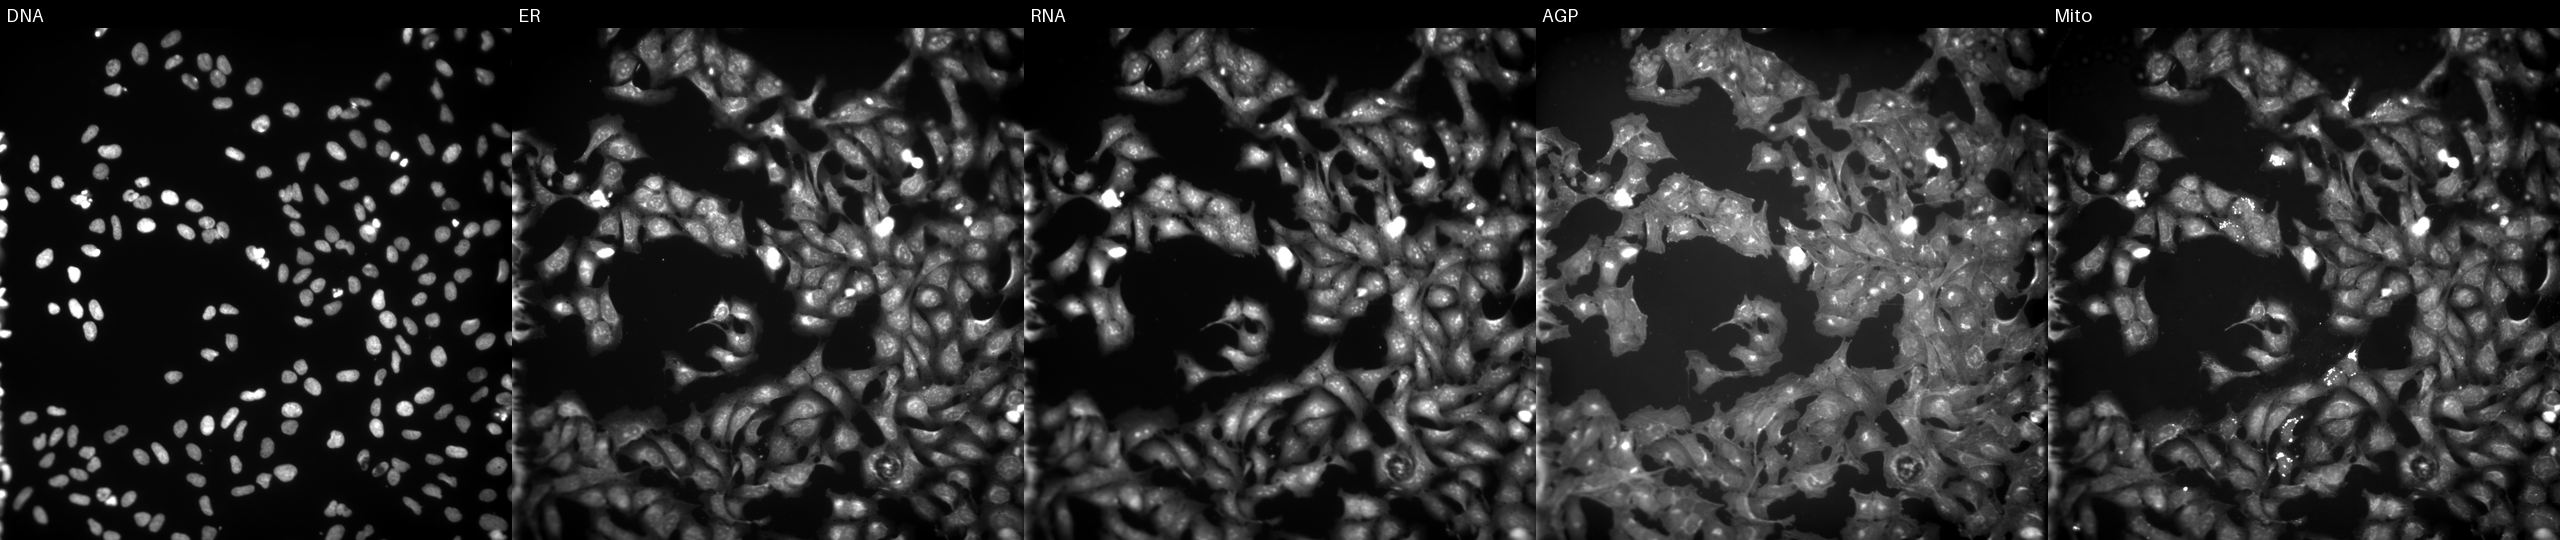
JUMP Cell Painting — COMPOUND plate. U2OS cells exposed to the positive-control compound NVS-PAK1-1. Channels (left→right): DNA (nuclei); ER (endoplasmic reticulum); RNA (nucleoli and cytoplasmic RNA); AGP (actin cytoskeleton, Golgi, and plasma membrane); Mito (mitochondria). Source 9, plate GR00003381, well AD01.